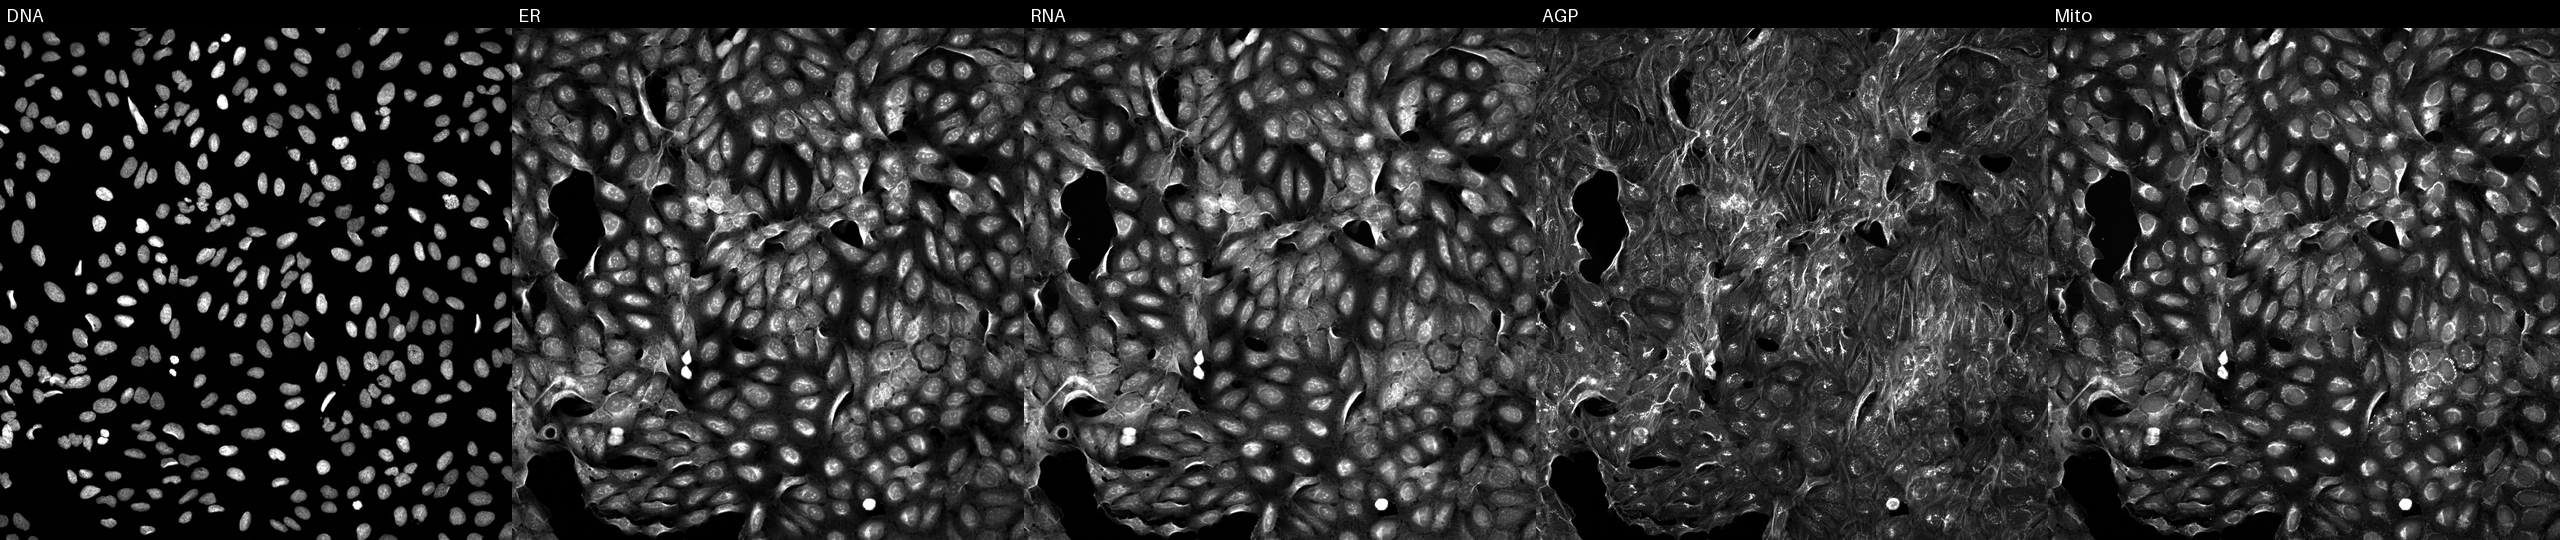
JUMP Cell Painting — COMPOUND plate. U2OS cells exposed to the positive-control compound quinidine. Panels show, left to right, Hoechst 33342, concanavalin A, SYTO 14, phalloidin and WGA, MitoTracker.